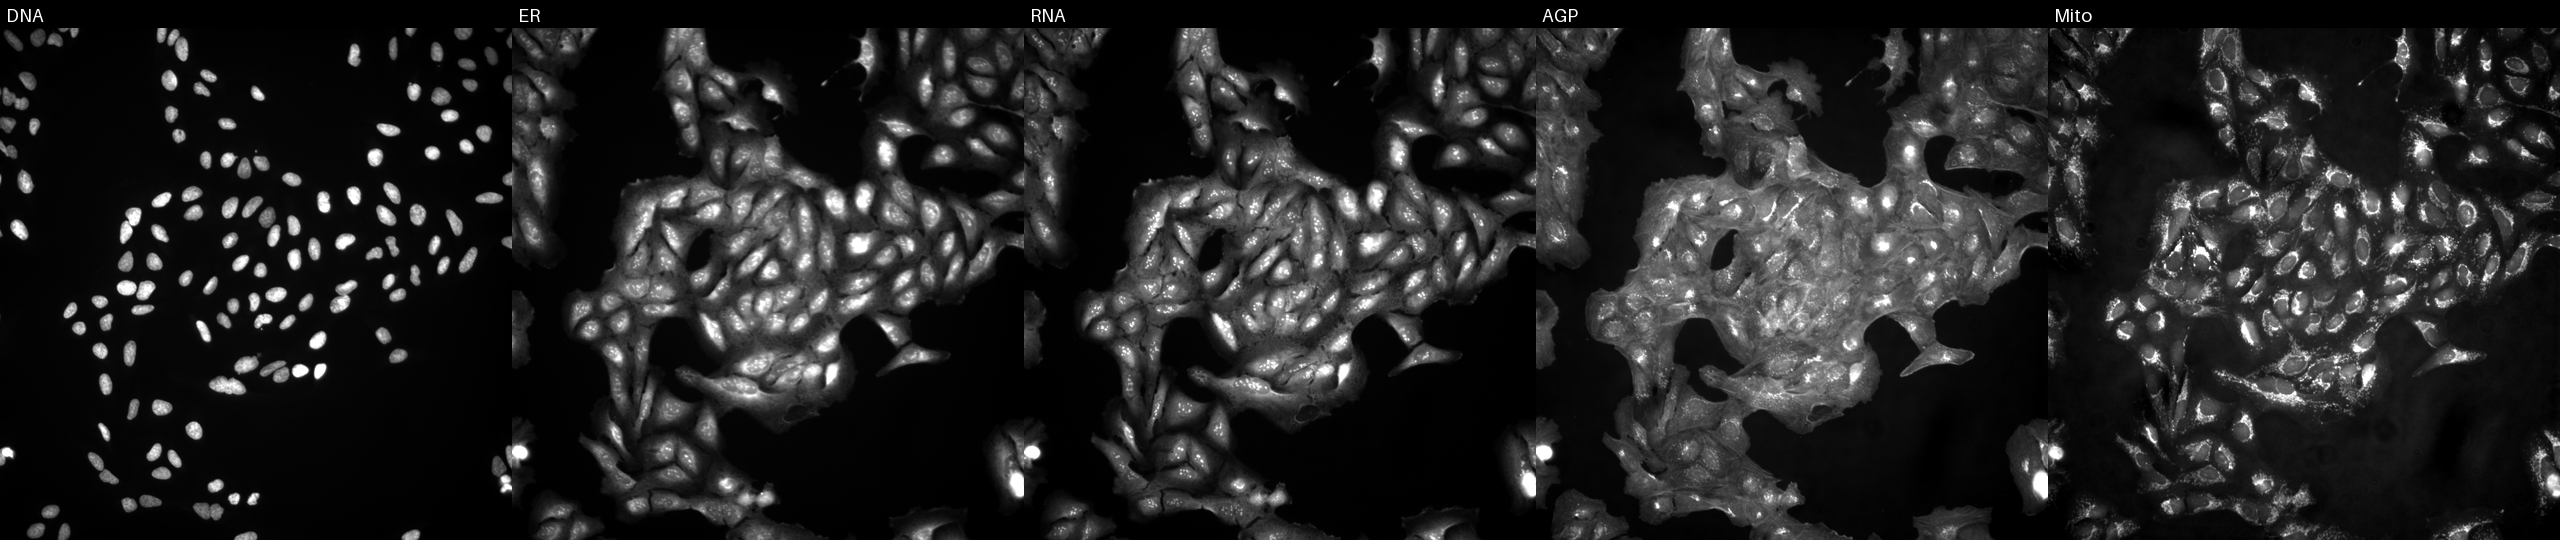
JUMP Cell Painting — ORF plate. U2OS cells untreated (empty-well control). From left to right: Hoechst 33342, concanavalin A, SYTO 14, phalloidin and WGA, MitoTracker. Source 4, plate BR00123946, well G14.